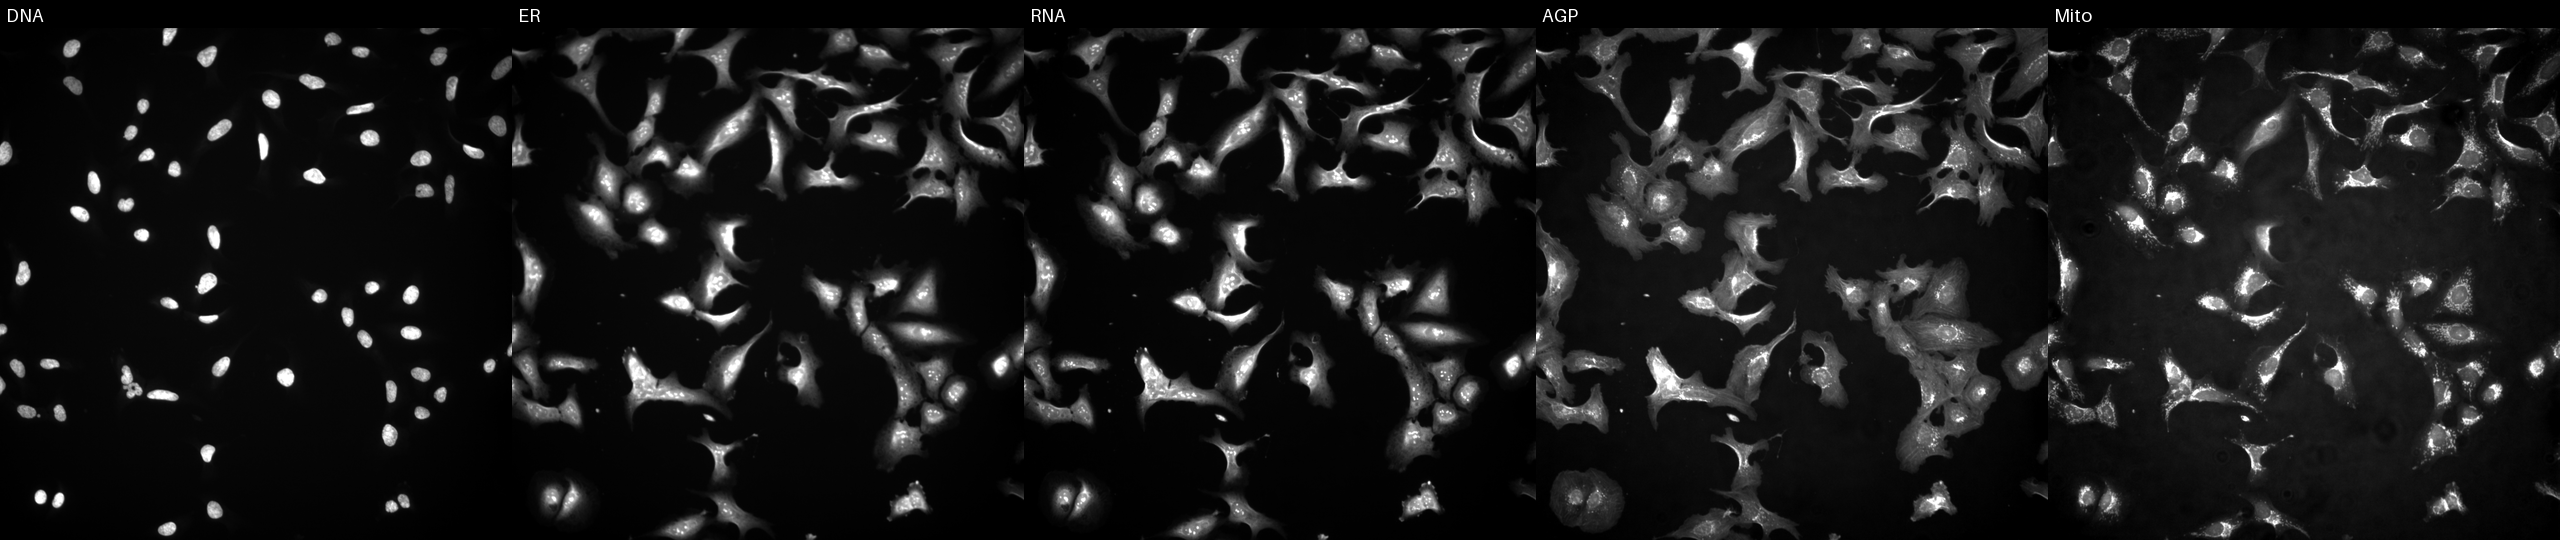
JUMP Cell Painting — ORF plate. U2OS cells overexpressing ZNF626 via ORF transduction (JUMP id JCP2022_904844). Panels show, left to right, DNA (nuclei); ER (endoplasmic reticulum); RNA (nucleoli and cytoplasmic RNA); AGP (actin cytoskeleton, Golgi, and plasma membrane); Mito (mitochondria). Source 4, plate BR00117035, well H05.